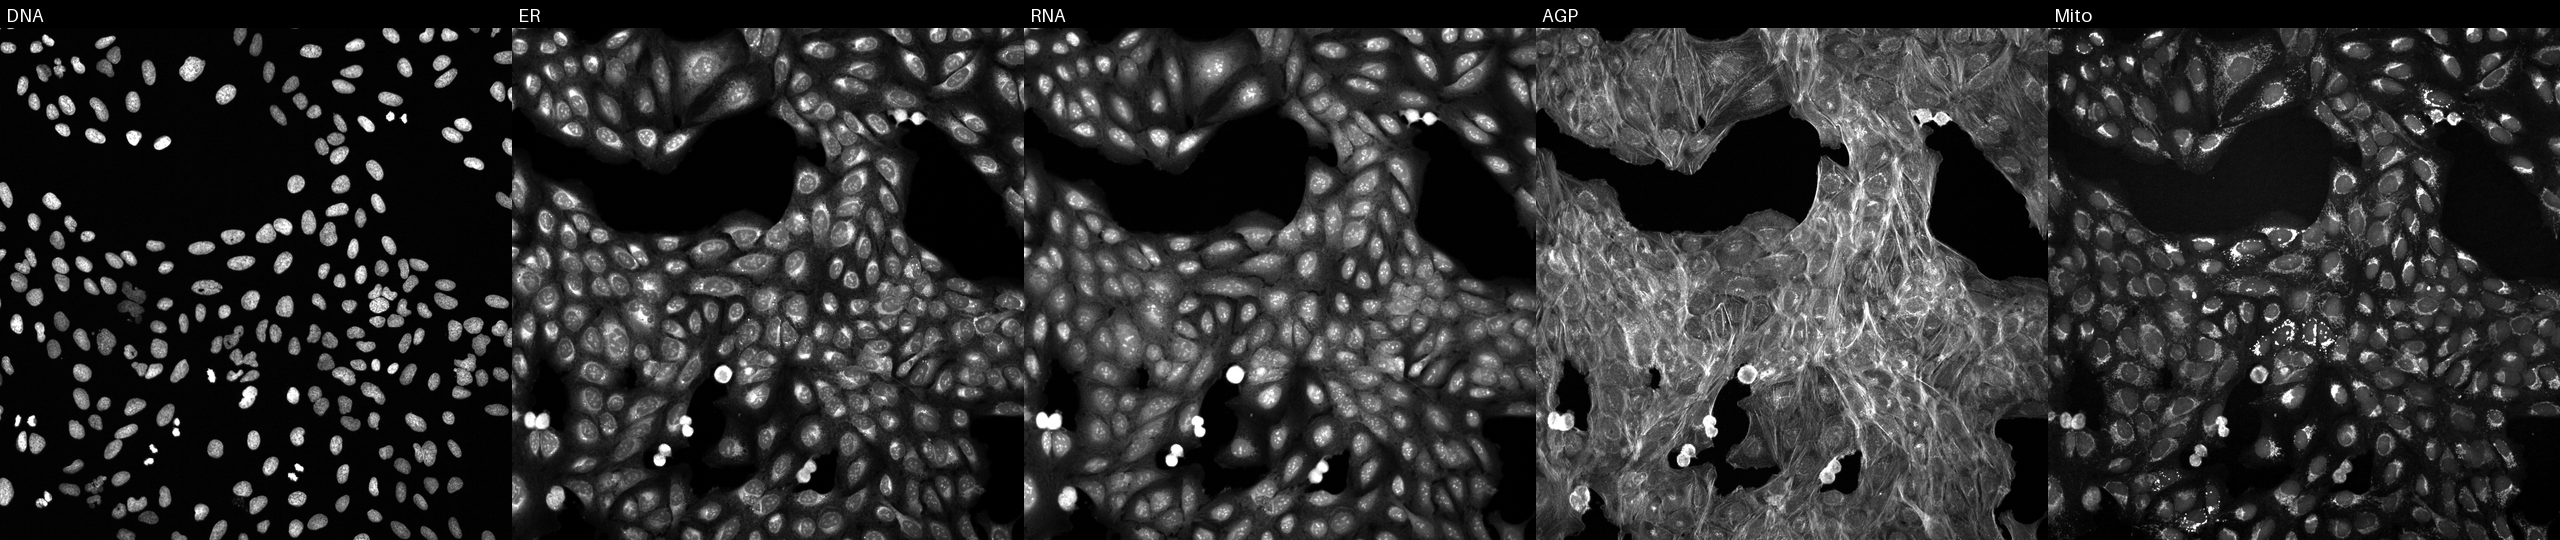
U2OS cells, Cell Painting assay, exposed to a small-molecule compound (InChIKey GAPJSWQJVVMEGL-UHFFFAOYSA-N). The five panels, left to right, show Hoechst 33342, concanavalin A, SYTO 14, phalloidin and WGA, MitoTracker. Each panel is percentile-stretched 16-bit fluorescence. Source 6, plate 110000293082, well D04.